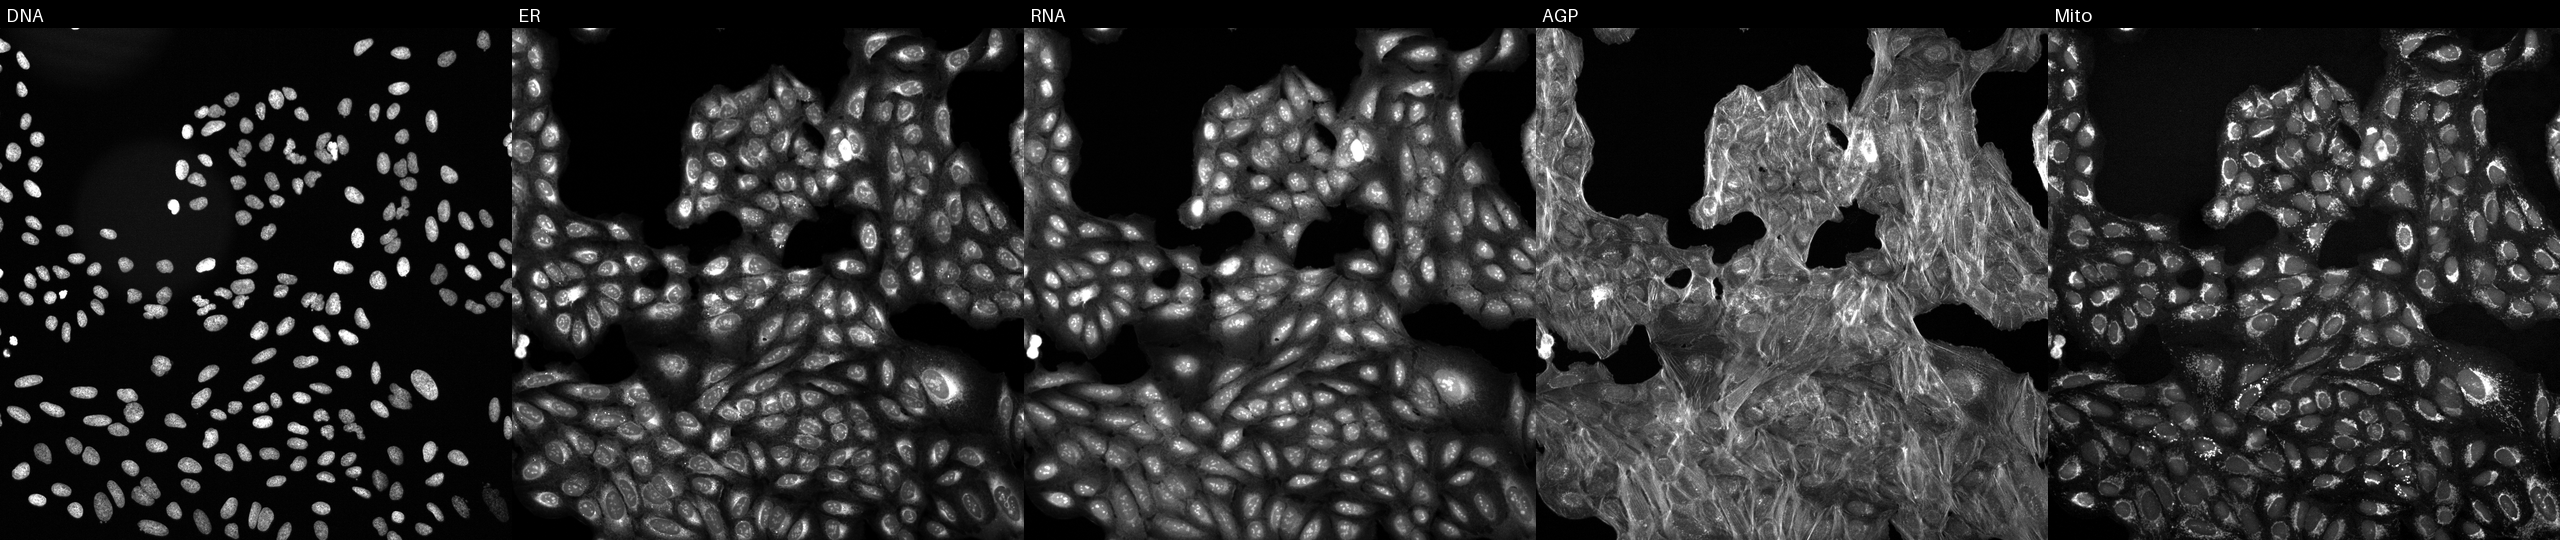
U2OS cells, Cell Painting assay, exposed to a small-molecule compound (InChIKey YGLWCZBFYJGJAE-UHFFFAOYSA-N). Channels (left→right): DNA (nuclei); ER (endoplasmic reticulum); RNA (nucleoli and cytoplasmic RNA); AGP (actin cytoskeleton, Golgi, and plasma membrane); Mito (mitochondria). Each panel is percentile-stretched 16-bit fluorescence. Source 6, plate 110000293082, well O03.